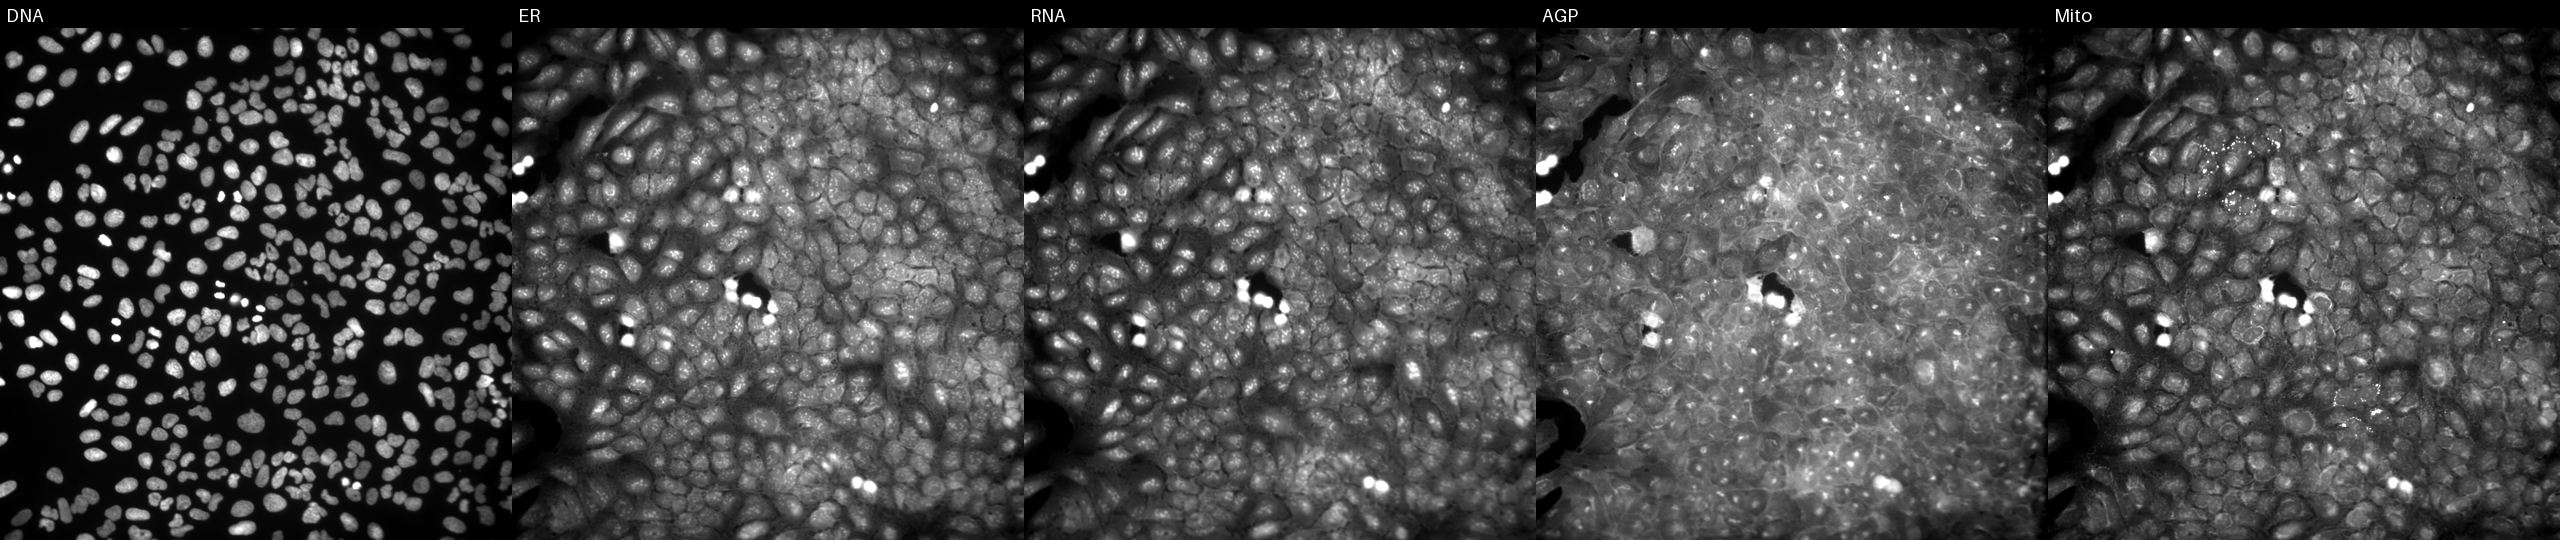
U2OS cells, Cell Painting assay, exposed to a small-molecule compound (InChIKey OCRSRPWBCHJNCV-UHFFFAOYSA-N) [SMILES: CCOc1ccc(N(CC(=O)NN=C2CCCC2)S(C)(=O)=O)cc1]. The five panels, left to right, show Hoechst 33342, concanavalin A, SYTO 14, phalloidin and WGA, MitoTracker. Each panel is percentile-stretched 16-bit fluorescence.